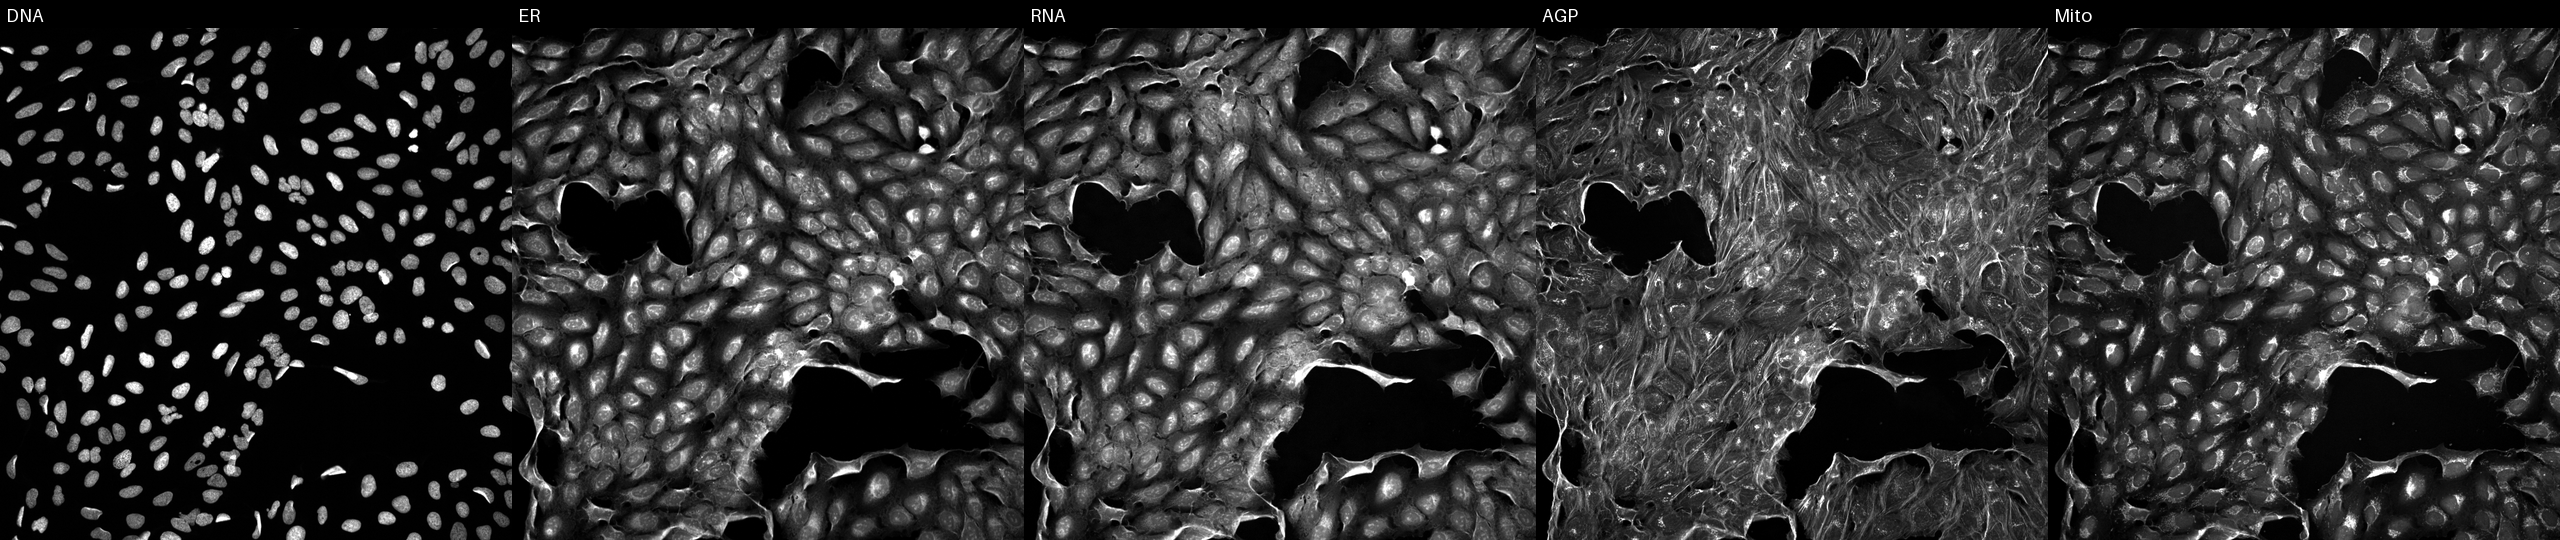
JUMP Cell Painting — TARGET2 plate. U2OS cells exposed to a small-molecule compound (InChIKey BYBLEWFAAKGYCD-UHFFFAOYSA-N). The five panels, left to right, show DNA (nuclei); ER (endoplasmic reticulum); RNA (nucleoli and cytoplasmic RNA); AGP (actin cytoskeleton, Golgi, and plasma membrane); Mito (mitochondria). Source 5, plate ACPJUM051, well O03.